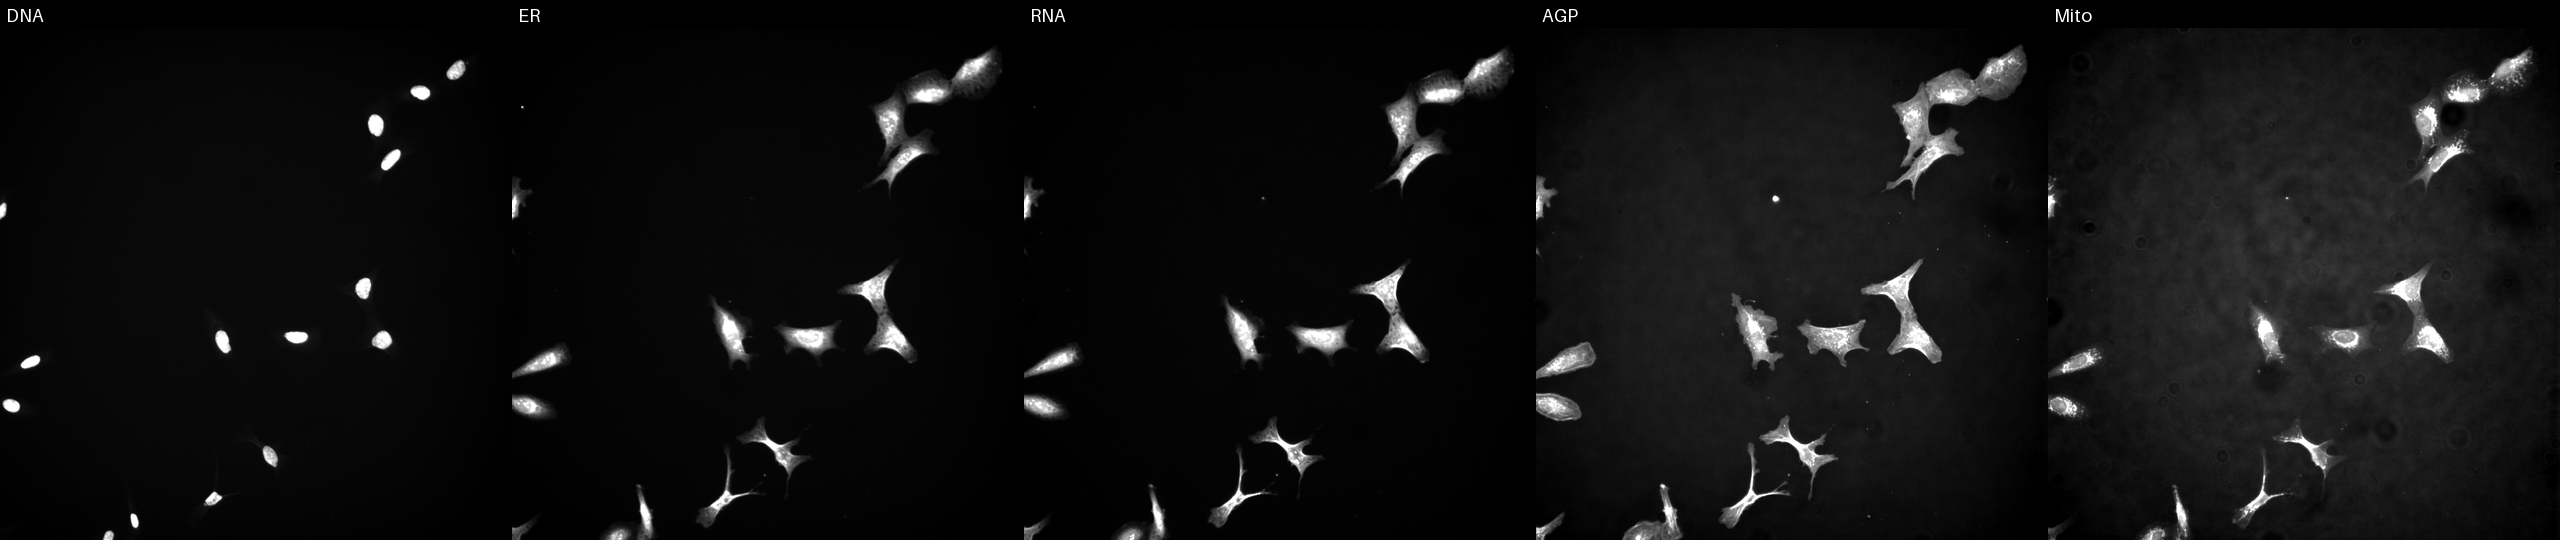
Five-channel Cell Painting image of U2OS cells overexpressing PTK6 via ORF transduction. From left to right: DNA, ER, RNA, AGP, and Mito.